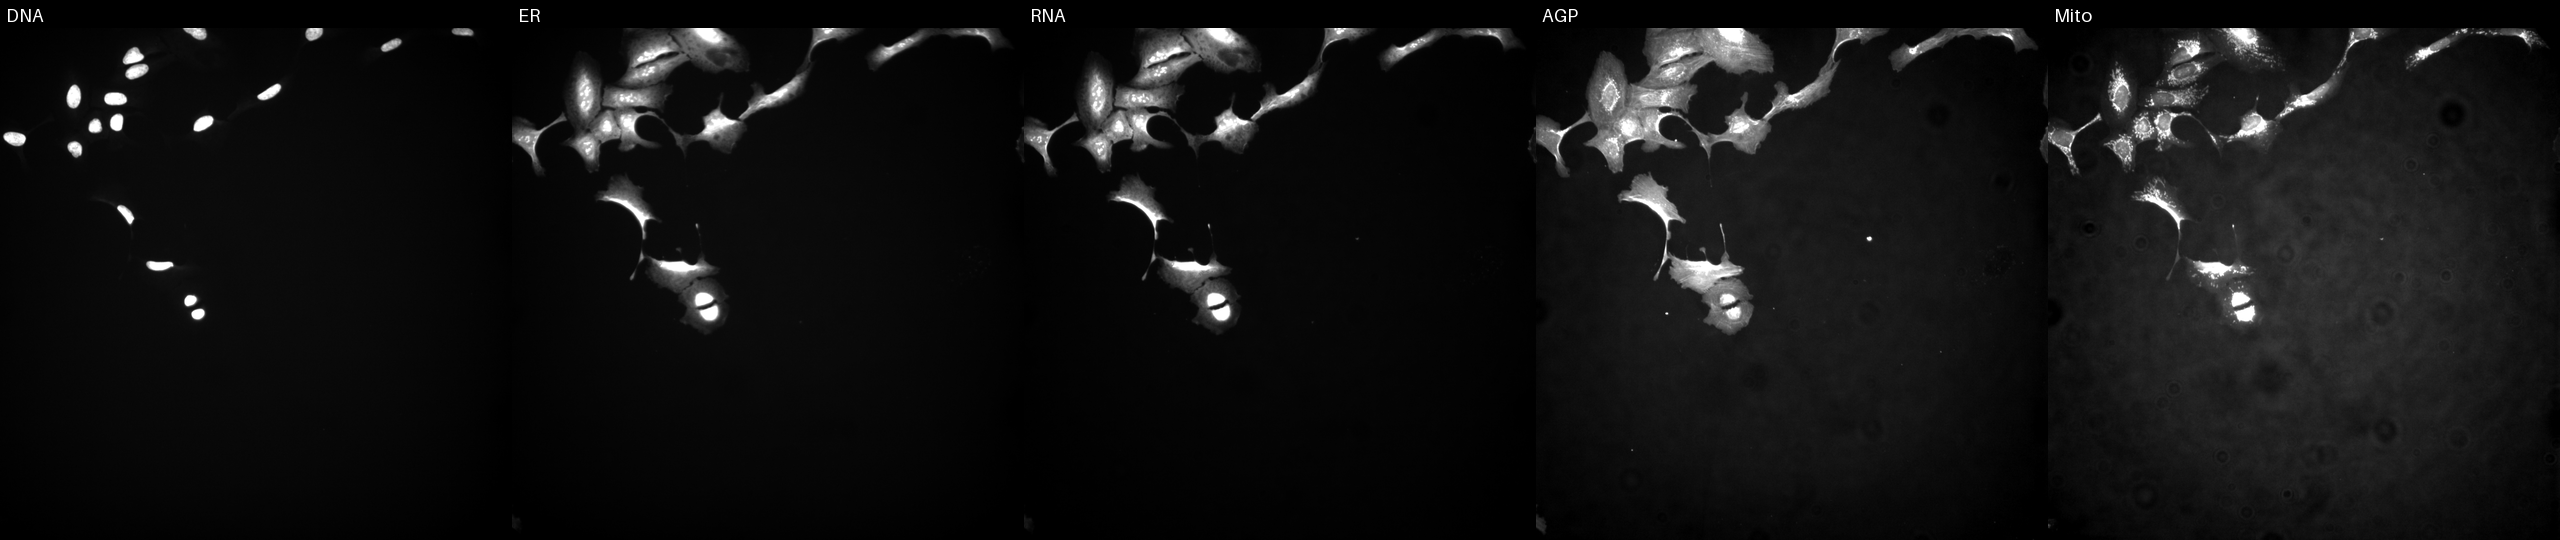
This image strip shows the five Cell Painting channels for a single field of U2OS cells with ATF7 overexpressed (ORF). Channels (left→right): DNA (nuclei); ER (endoplasmic reticulum); RNA (nucleoli and cytoplasmic RNA); AGP (actin cytoskeleton, Golgi, and plasma membrane); Mito (mitochondria). Source 4, plate BR00117035, well K11.